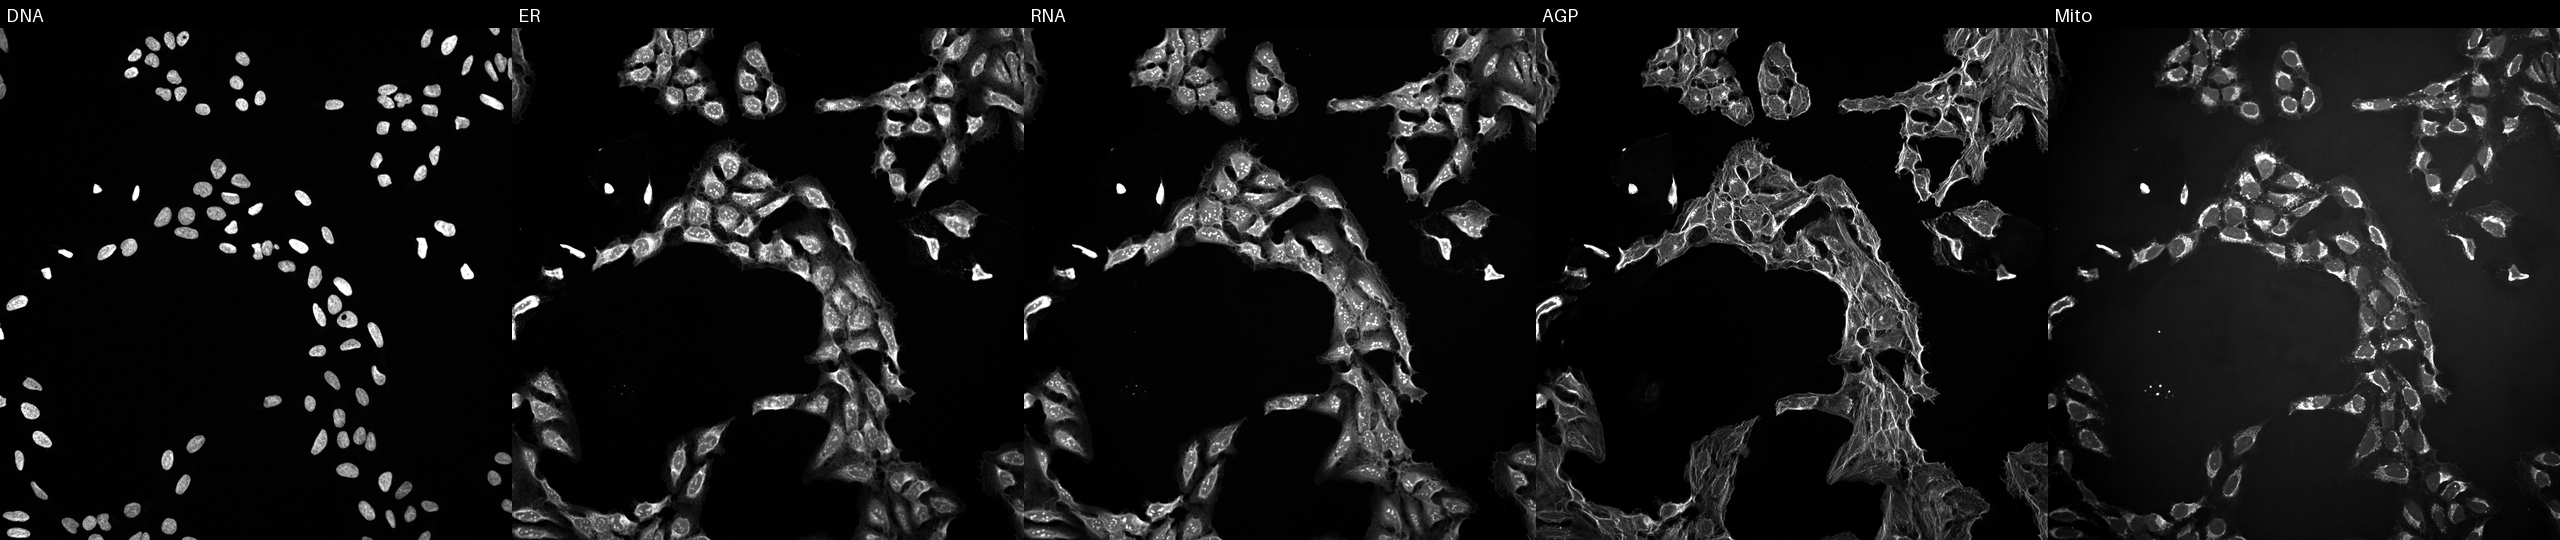
Panels show, left to right, DNA (nuclei); ER (endoplasmic reticulum); RNA (nucleoli and cytoplasmic RNA); AGP (actin cytoskeleton, Golgi, and plasma membrane); Mito (mitochondria). U2OS osteosarcoma cells exposed to DMSO alone as a negative control (JUMP id JCP2022_033924). Cell Painting assay, JUMP-CP dataset. Source 10, plate Dest210727-153003, well M10.